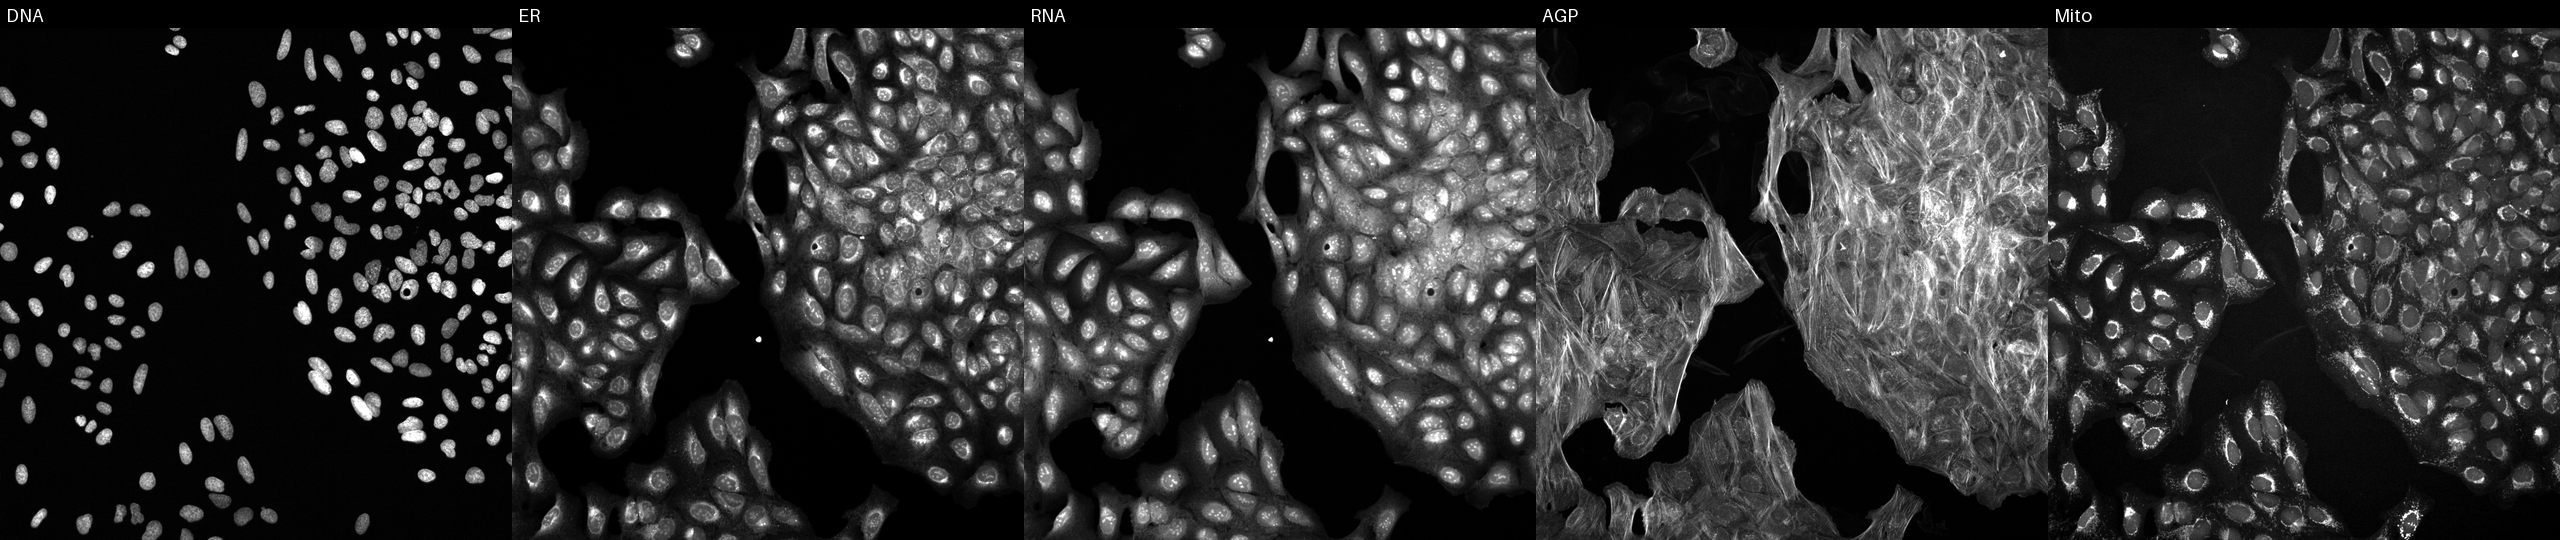
High-content fluorescence microscopy (Cell Painting). Cell line: U2OS. Perturbation: treated with aloxistatin (positive-control compound). The five panels, left to right, show DNA (nuclei); ER (endoplasmic reticulum); RNA (nucleoli and cytoplasmic RNA); AGP (actin cytoskeleton, Golgi, and plasma membrane); Mito (mitochondria). Source 6, plate 110000293082, well I01.